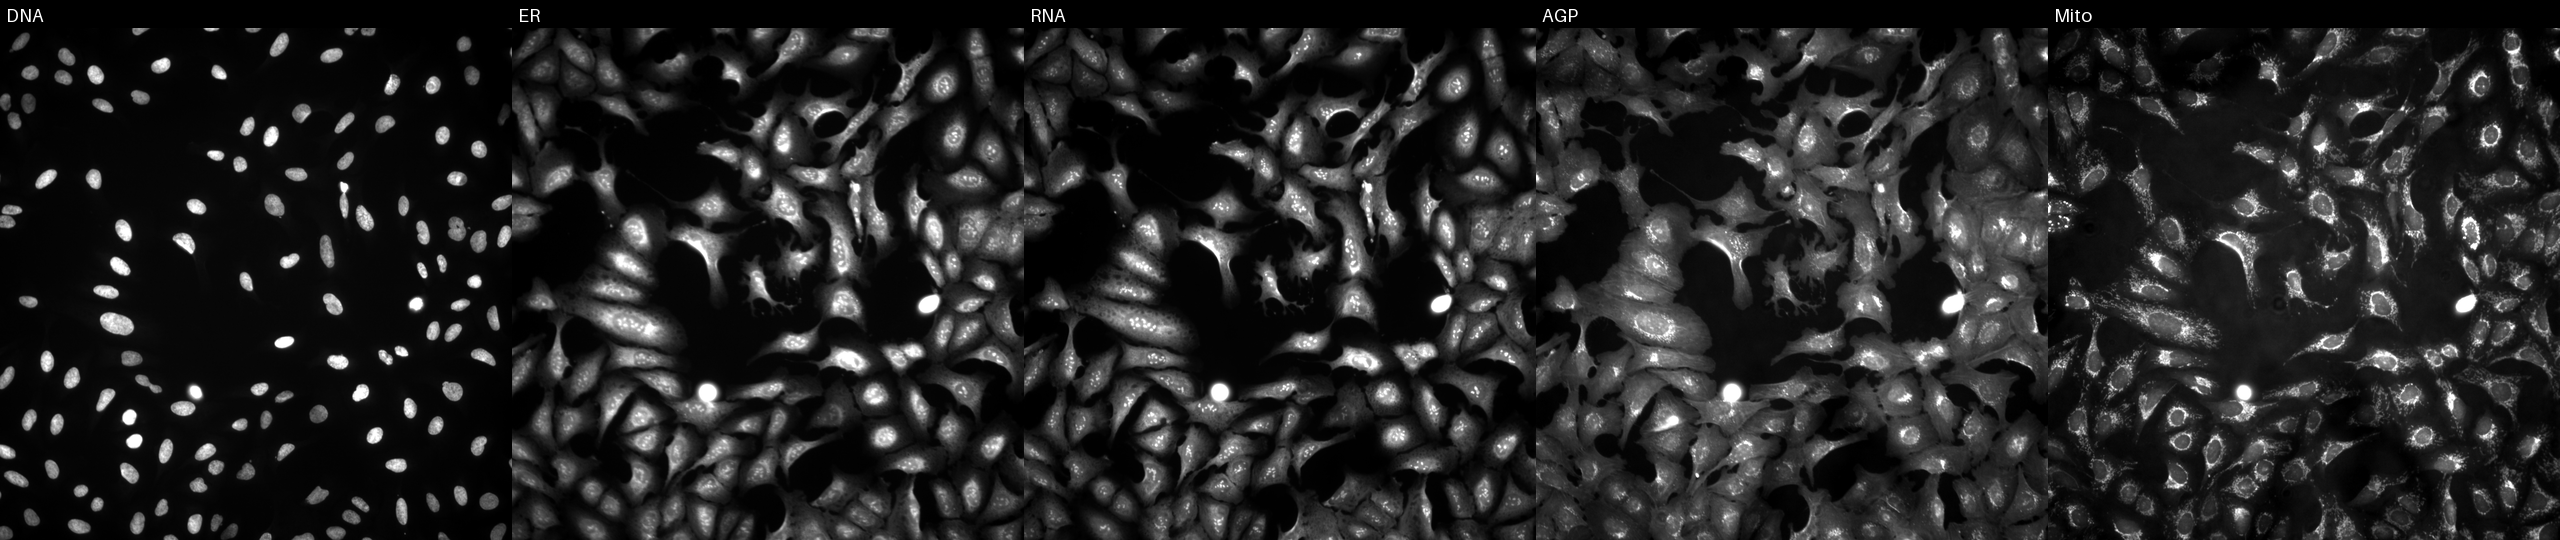
This image strip shows the five Cell Painting channels for a single field of U2OS cells transduced with an ORF construct for TPP1 (JUMP id JCP2022_905620). Panels show, left to right, DNA, ER, RNA, AGP, and Mito.